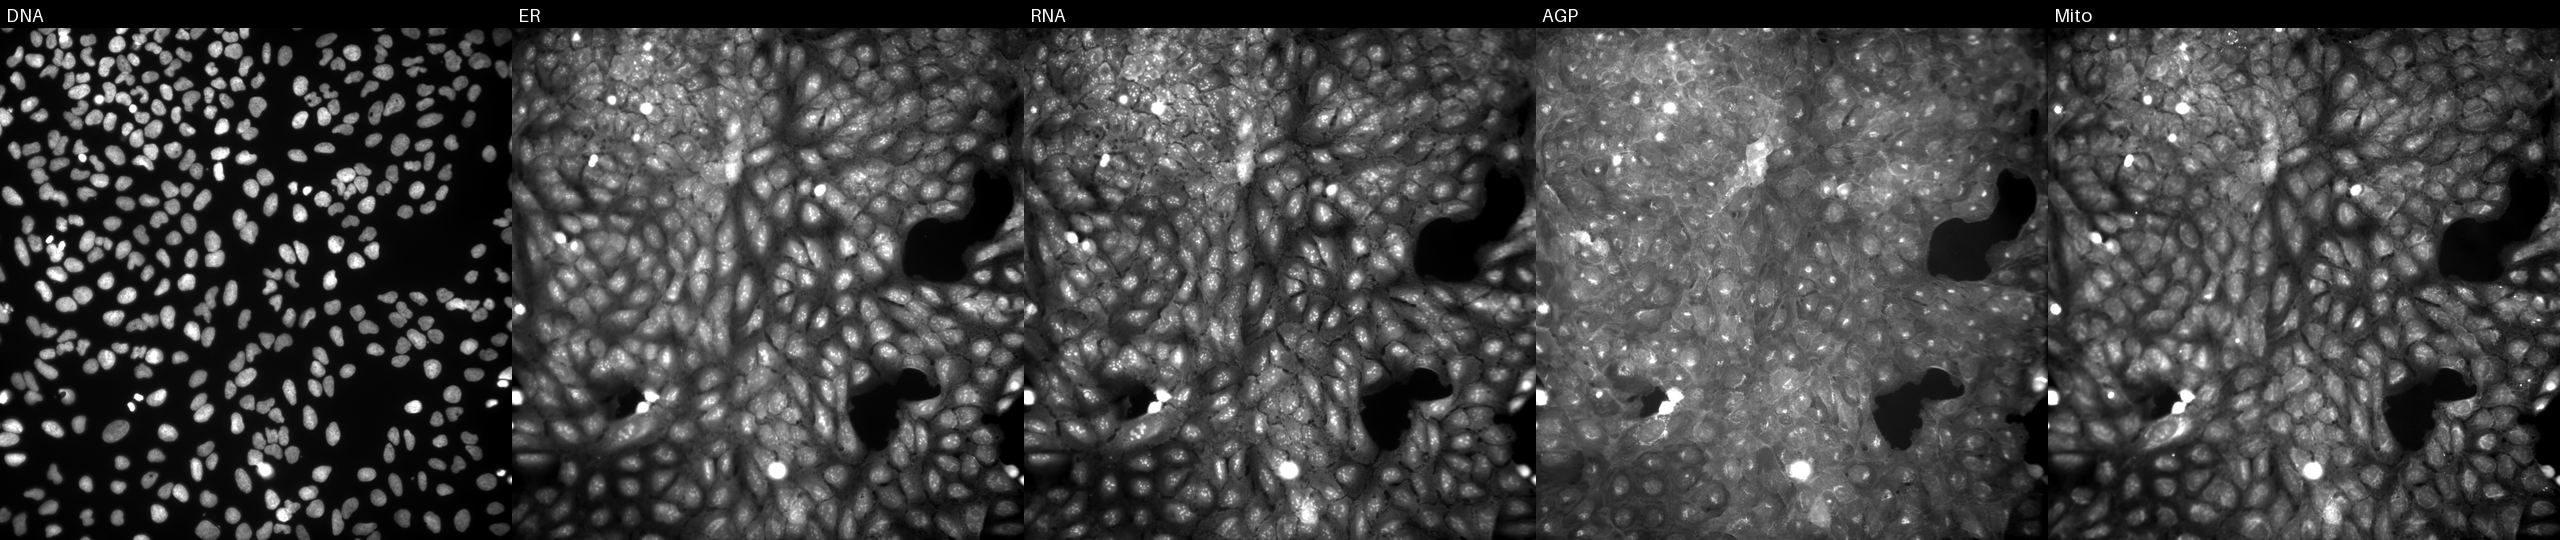
High-content fluorescence microscopy (Cell Painting). Cell line: U2OS. Perturbation: perturbed with a small-molecule compound (InChIKey HPEAMBFAZMWGFT-UHFFFAOYSA-N) [SMILES: CCOC(=O)N1CCN(CC(O)COc2ccccc2[N+](=O)[O-])CC1] (JUMP id JCP2022_031658). Panels show, left to right, Hoechst 33342, concanavalin A, SYTO 14, phalloidin and WGA, MitoTracker.